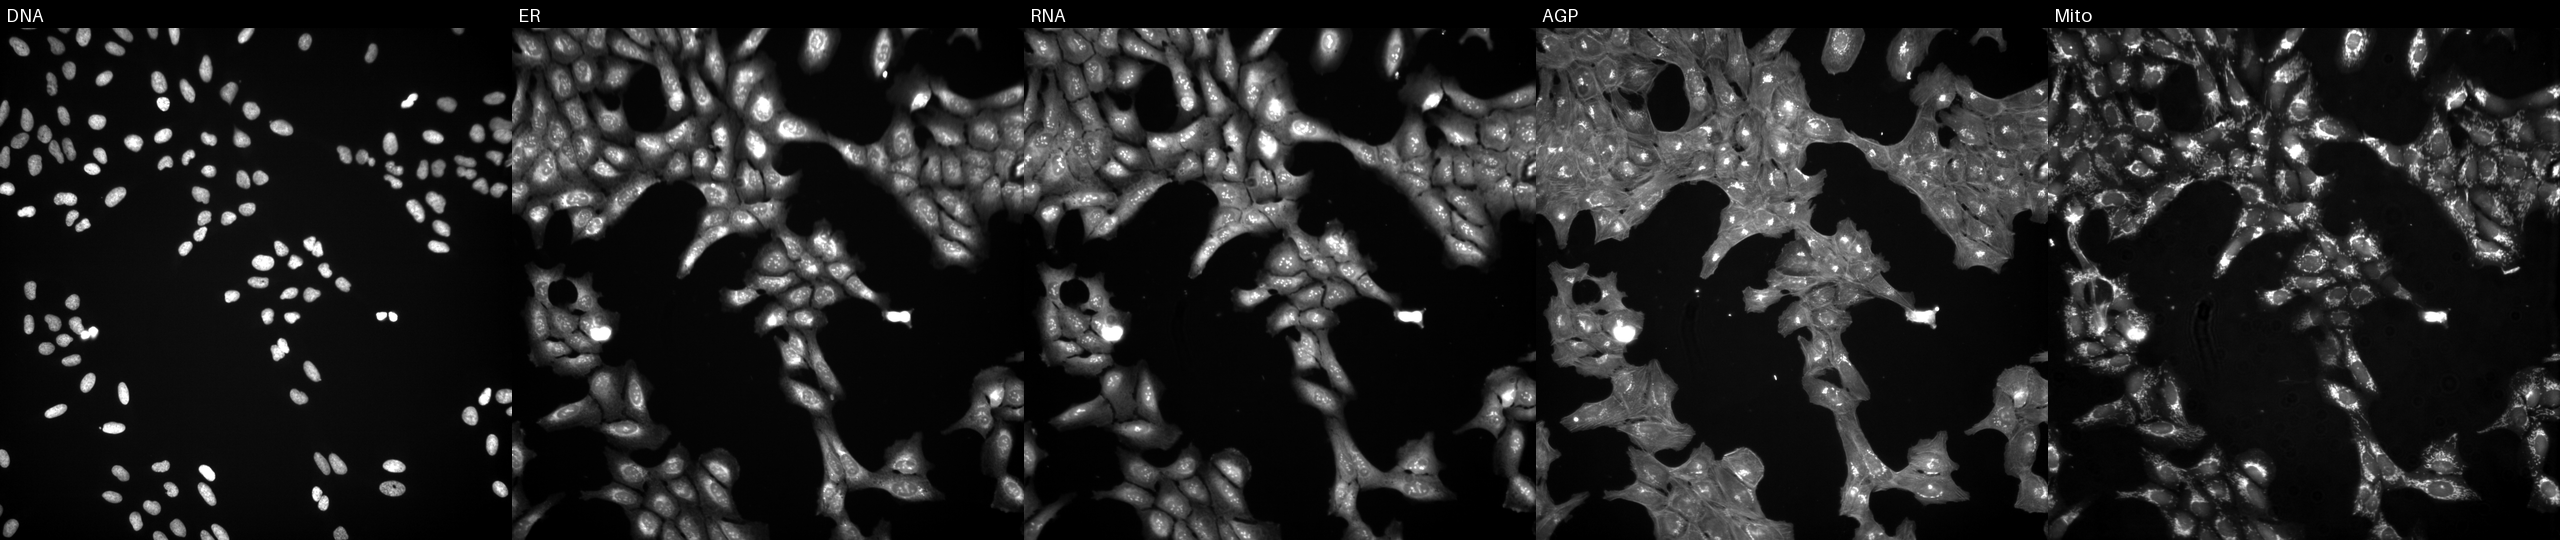
U2OS cells, Cell Painting assay, perturbed with a small-molecule compound (JUMP id JCP2022_083978). Channels (left→right): DNA, ER, RNA, AGP, and Mito. Each panel is percentile-stretched 16-bit fluorescence.